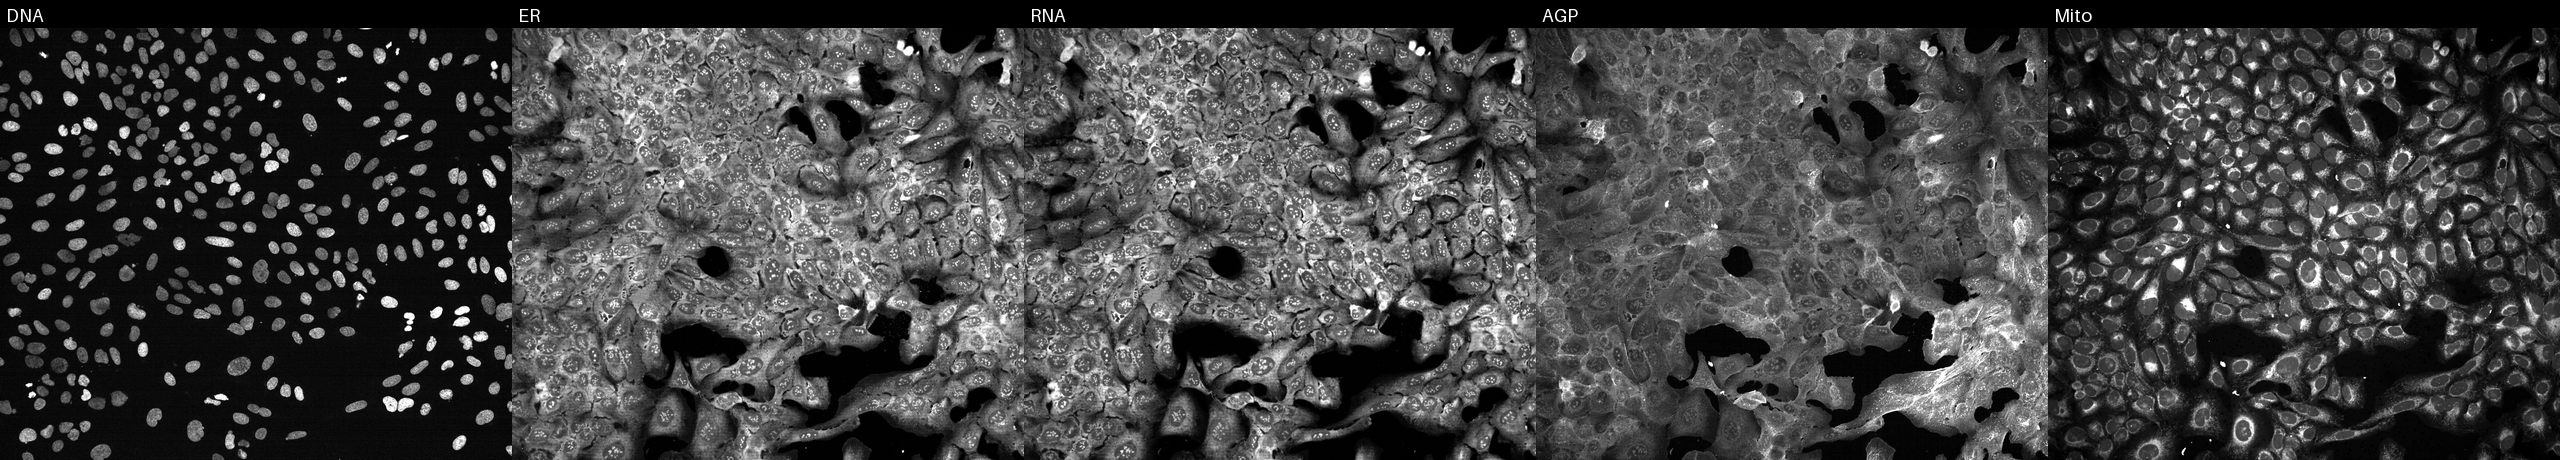
JUMP Cell Painting — CRISPR plate. U2OS cells CRISPR-edited to disrupt CROT (JUMP id JCP2022_801513). Panels show, left to right, DNA, ER, RNA, AGP, and Mito.